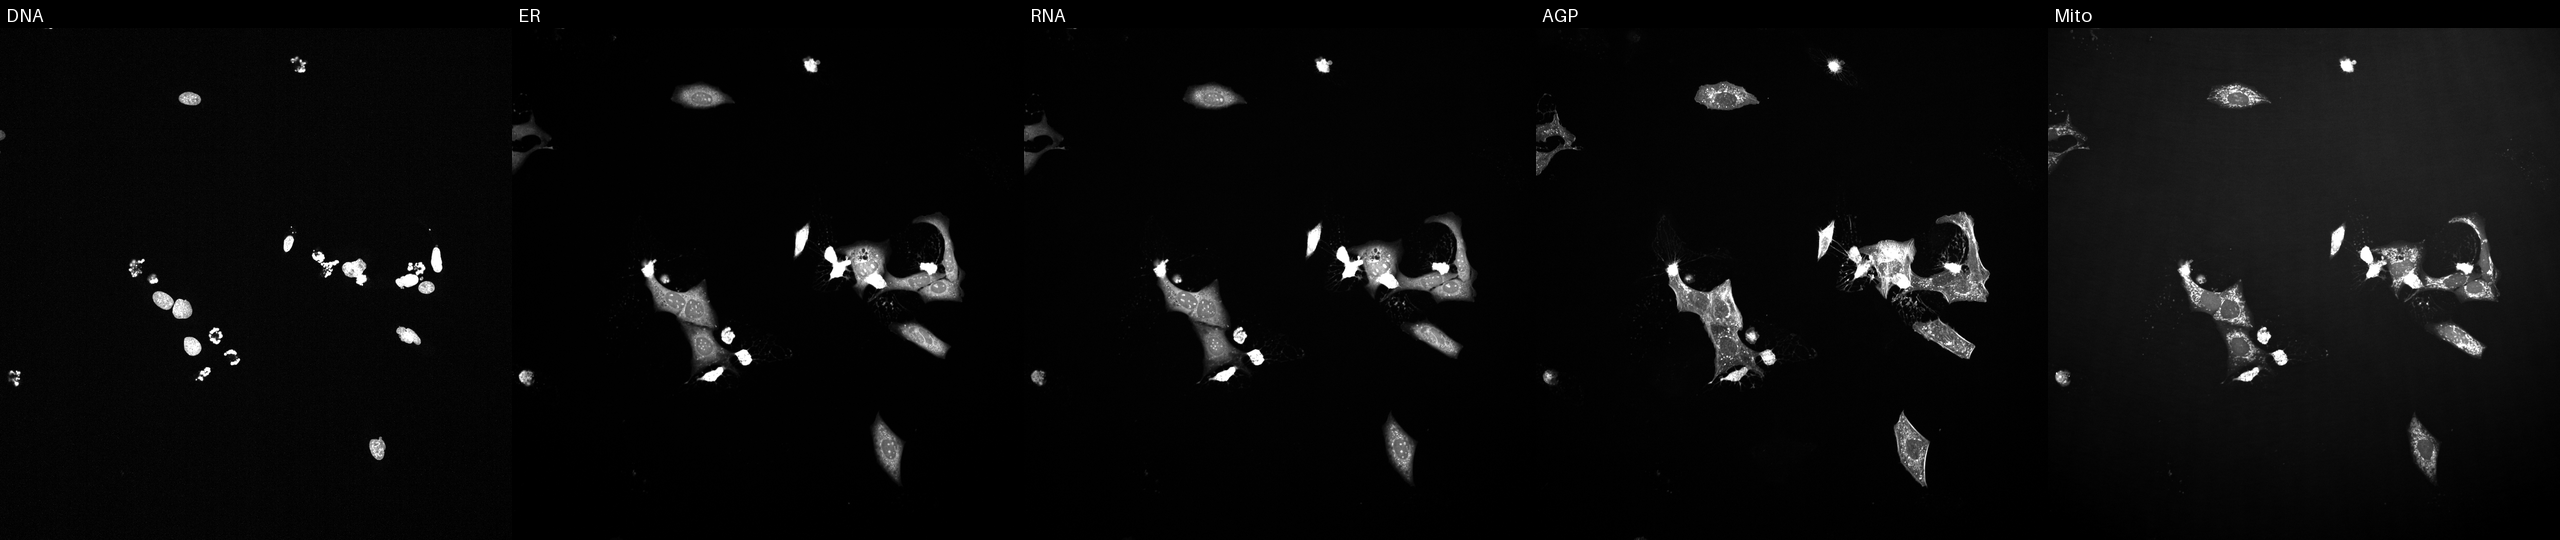
This image strip shows the five Cell Painting channels for a single field of U2OS cells exposed to a small-molecule compound (InChIKey MJSHVHLADKXCML-UHFFFAOYSA-N). Channels (left→right): Hoechst 33342, concanavalin A, SYTO 14, phalloidin and WGA, MitoTracker.